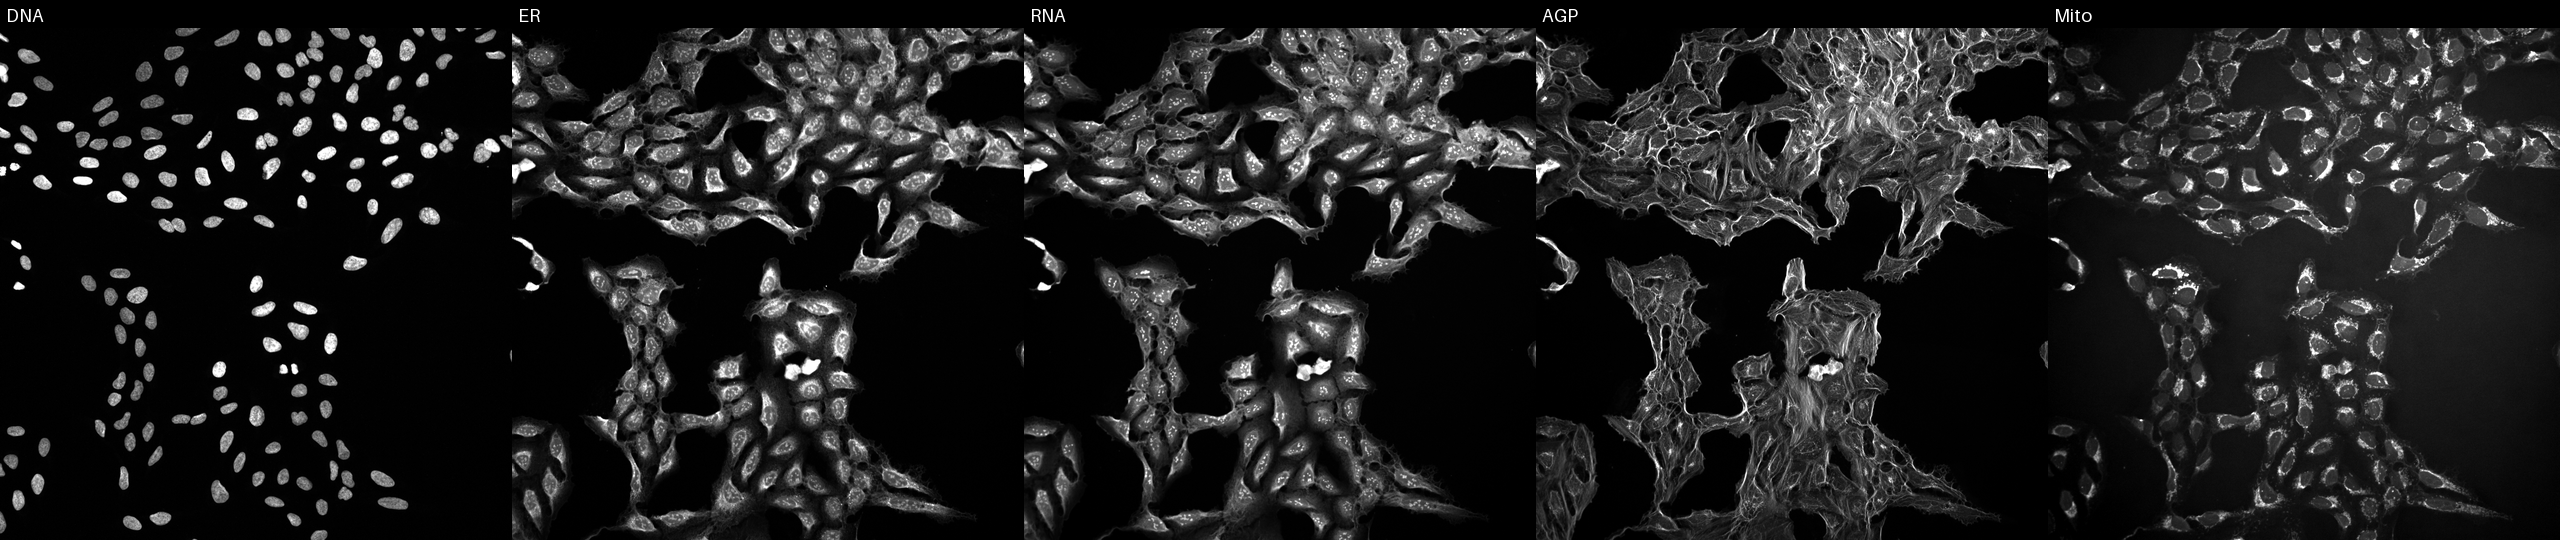
This image strip shows the five Cell Painting channels for a single field of U2OS cells exposed to DMSO alone as a negative control (JUMP id JCP2022_033924). Channels (left→right): DNA (nuclei); ER (endoplasmic reticulum); RNA (nucleoli and cytoplasmic RNA); AGP (actin cytoskeleton, Golgi, and plasma membrane); Mito (mitochondria).